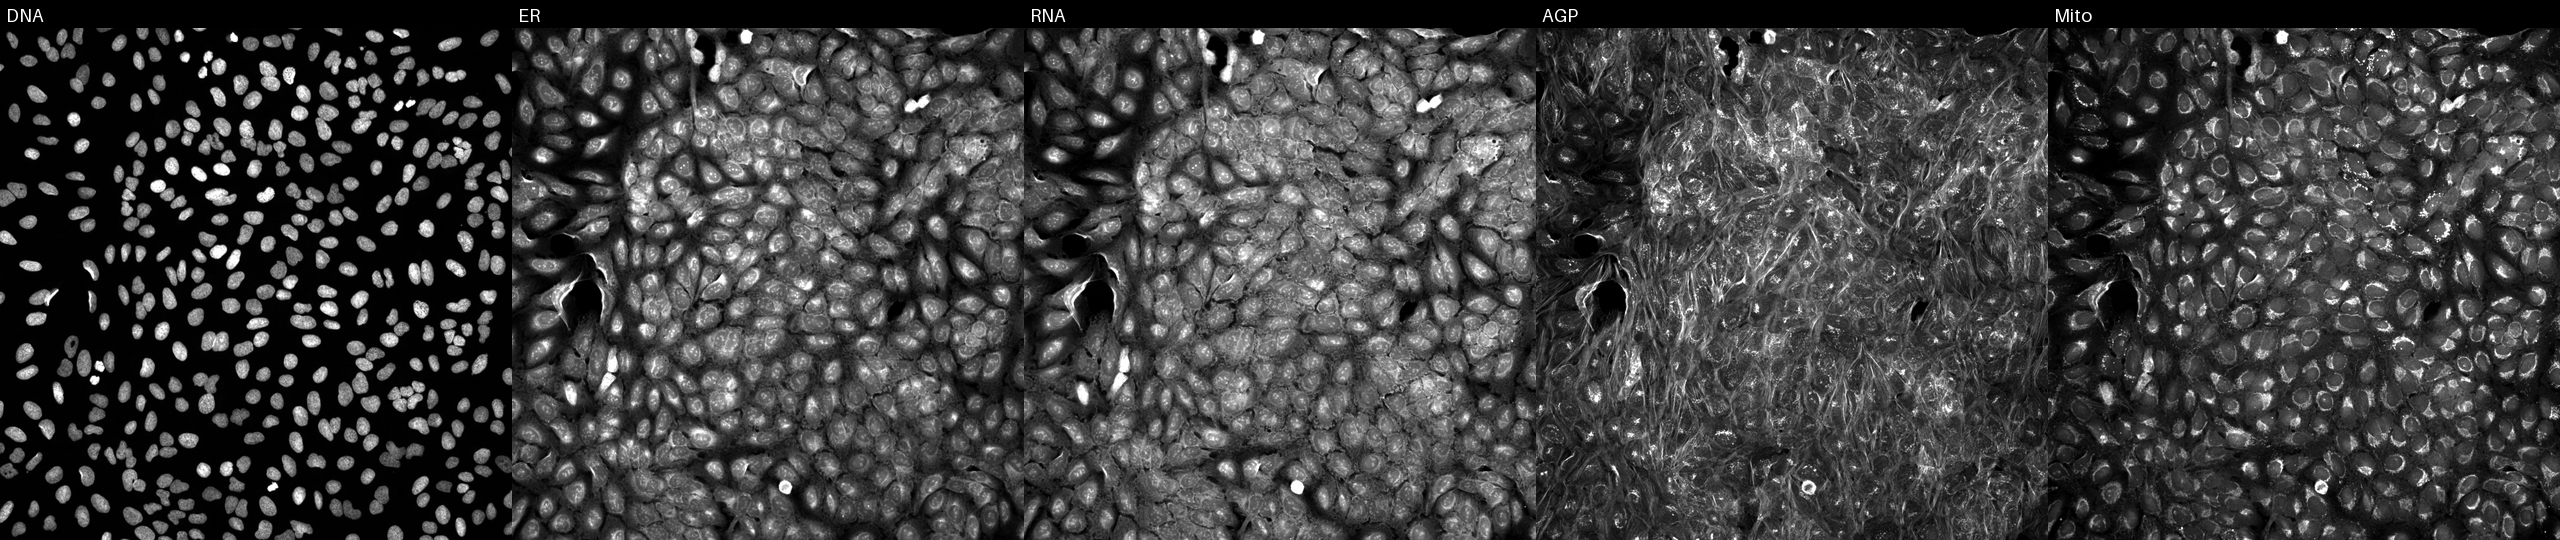
This image strip shows the five Cell Painting channels for a single field of U2OS cells treated with DMSO vehicle only (negative control) (JUMP id JCP2022_033924). From left to right: Hoechst 33342, concanavalin A, SYTO 14, phalloidin and WGA, MitoTracker. Source 5, plate ACPJUM051, well E05.